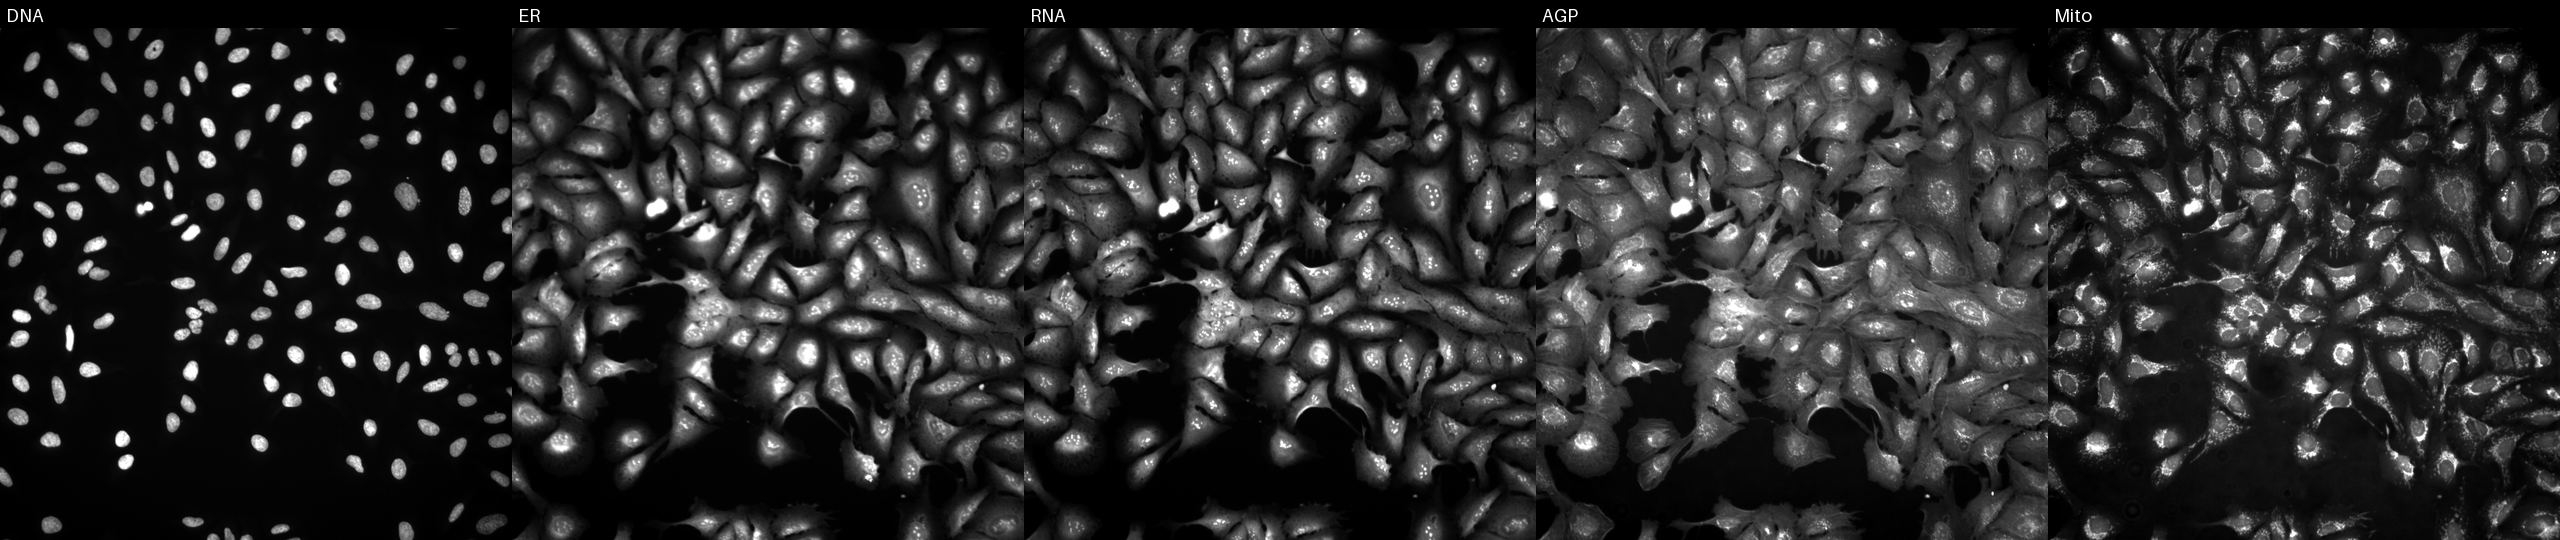
This image strip shows the five Cell Painting channels for a single field of U2OS cells transduced with an ORF construct for DPH2 (JUMP id JCP2022_905723). Channels (left→right): Hoechst 33342, concanavalin A, SYTO 14, phalloidin and WGA, MitoTracker. Source 4, plate BR00124787, well D06.